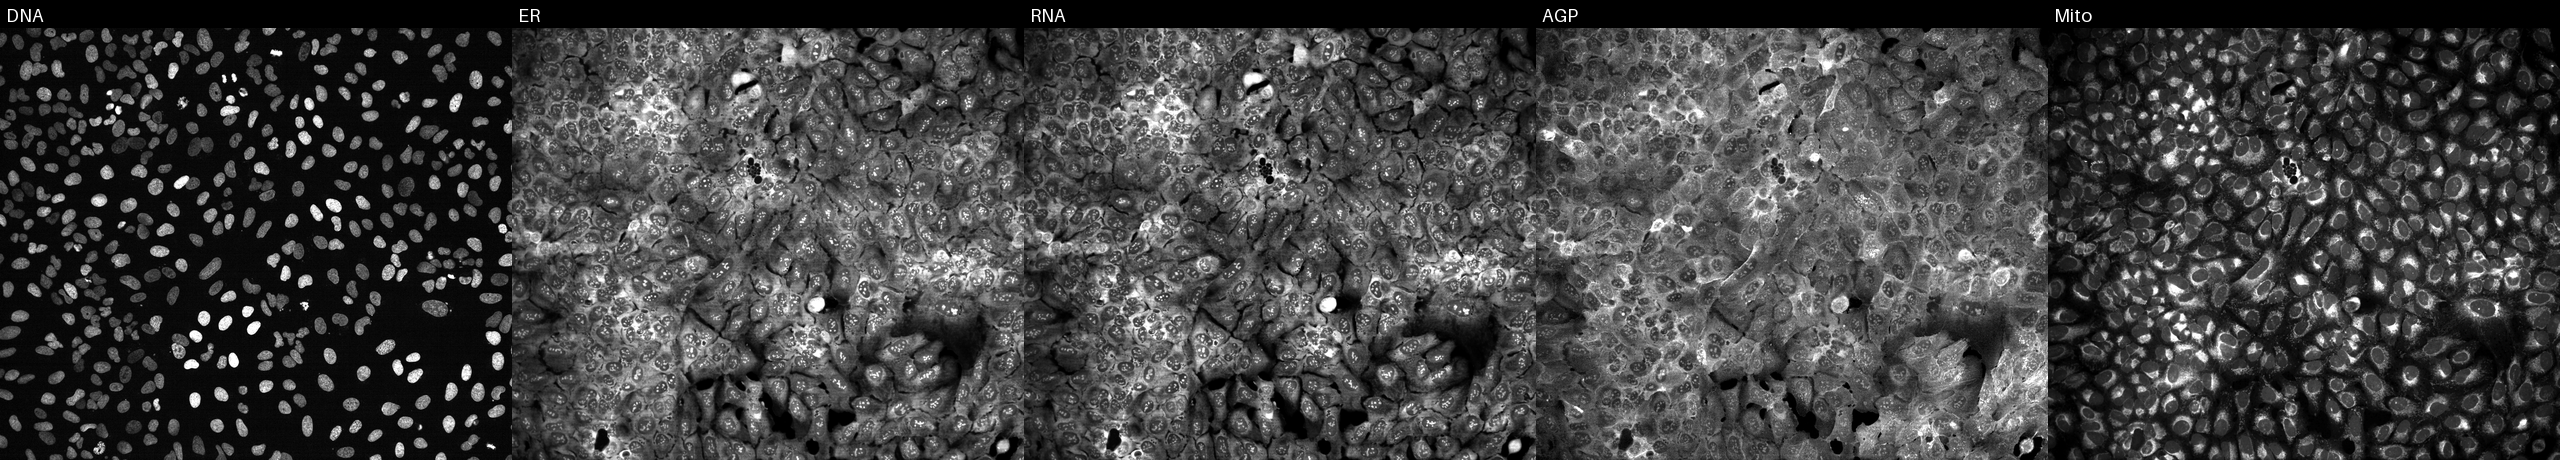
JUMP Cell Painting — CRISPR plate. U2OS cells CRISPR-edited to disrupt MYL6 (JUMP id JCP2022_804372). From left to right: Hoechst 33342, concanavalin A, SYTO 14, phalloidin and WGA, MitoTracker.